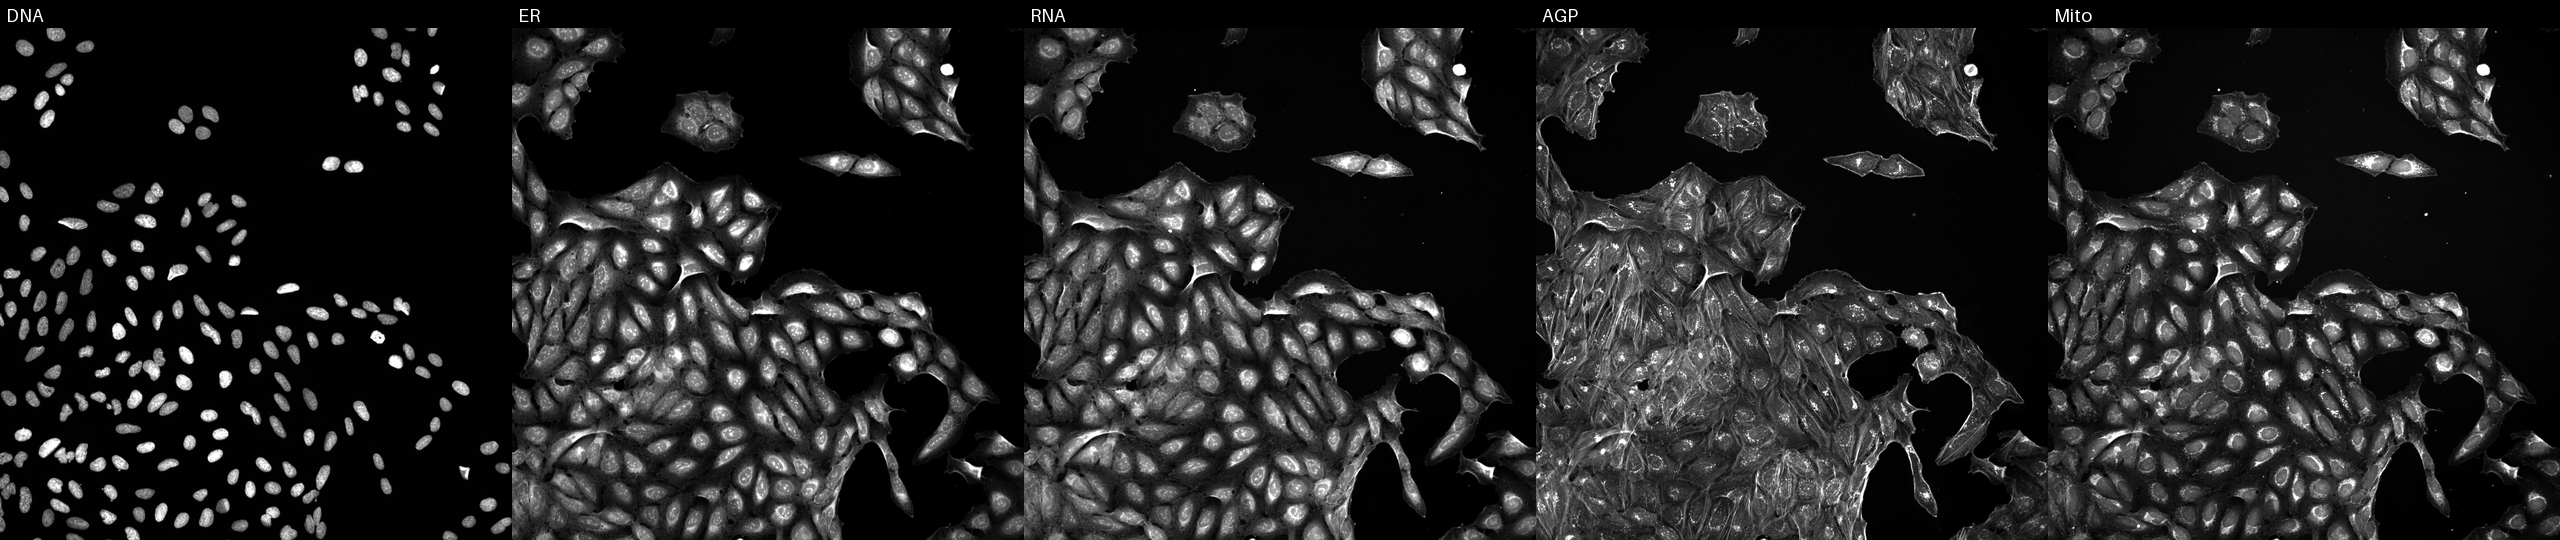
High-content fluorescence microscopy (Cell Painting). Cell line: U2OS. Perturbation: perturbed with a small-molecule compound (JUMP id JCP2022_038707). Channels (left→right): DNA (nuclei); ER (endoplasmic reticulum); RNA (nucleoli and cytoplasmic RNA); AGP (actin cytoskeleton, Golgi, and plasma membrane); Mito (mitochondria).